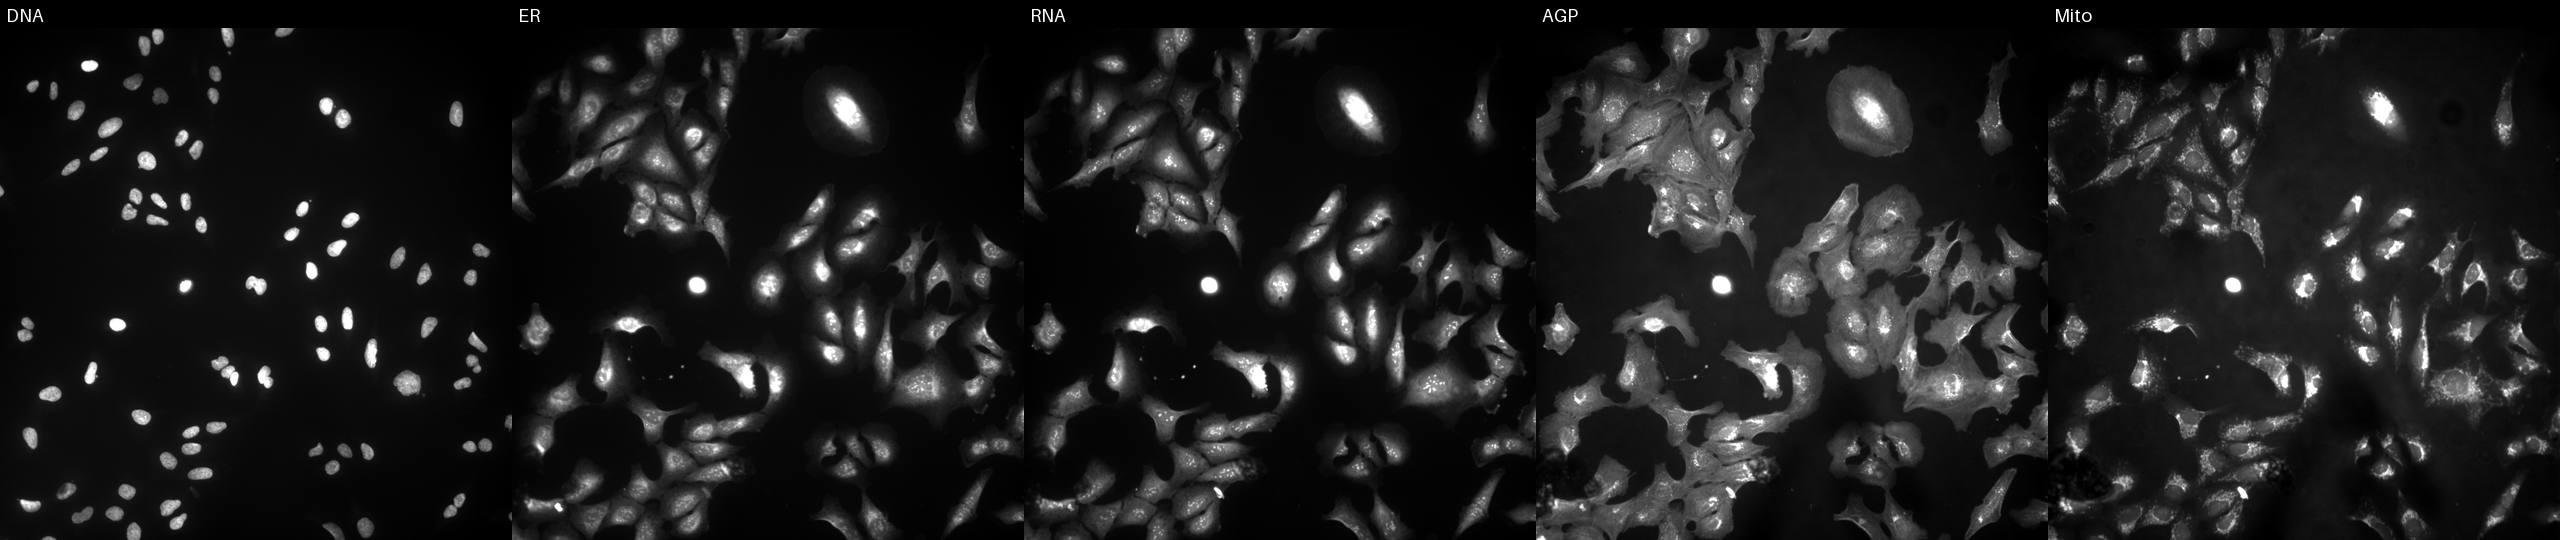
U2OS cells, Cell Painting assay, transduced with an ORF construct for JAKMIP1. From left to right: DNA (nuclei); ER (endoplasmic reticulum); RNA (nucleoli and cytoplasmic RNA); AGP (actin cytoskeleton, Golgi, and plasma membrane); Mito (mitochondria). Each panel is percentile-stretched 16-bit fluorescence.